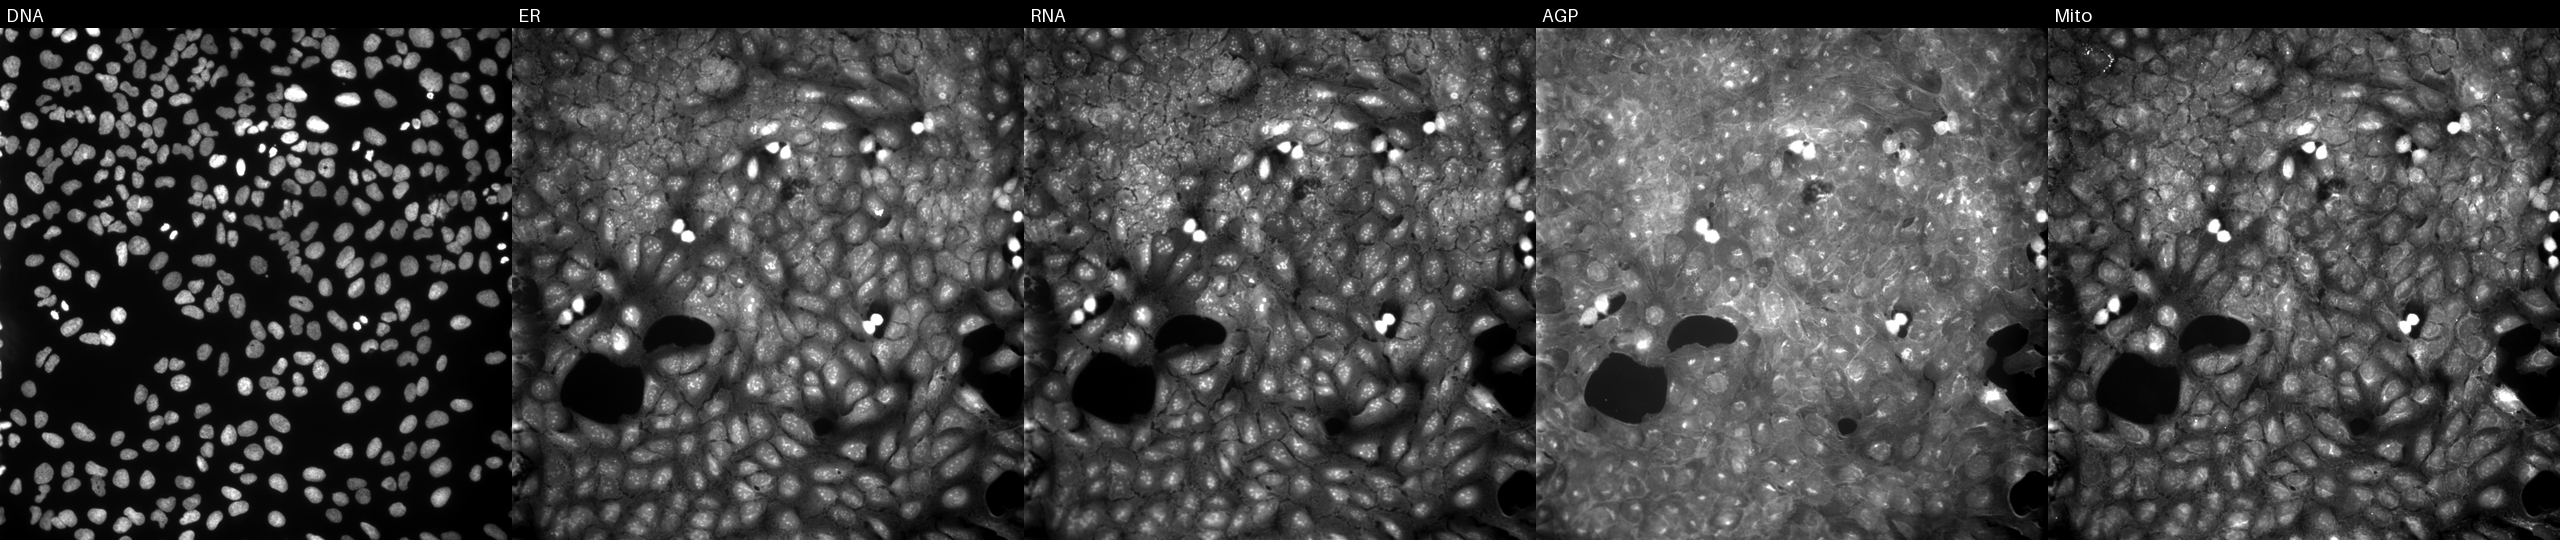
High-content fluorescence microscopy (Cell Painting). Cell line: U2OS. Perturbation: treated with a small-molecule compound (InChIKey VCYCUECVHJJFIQ-UHFFFAOYSA-N). Panels show, left to right, Hoechst 33342, concanavalin A, SYTO 14, phalloidin and WGA, MitoTracker. Source 9, plate GR00003381, well P16.